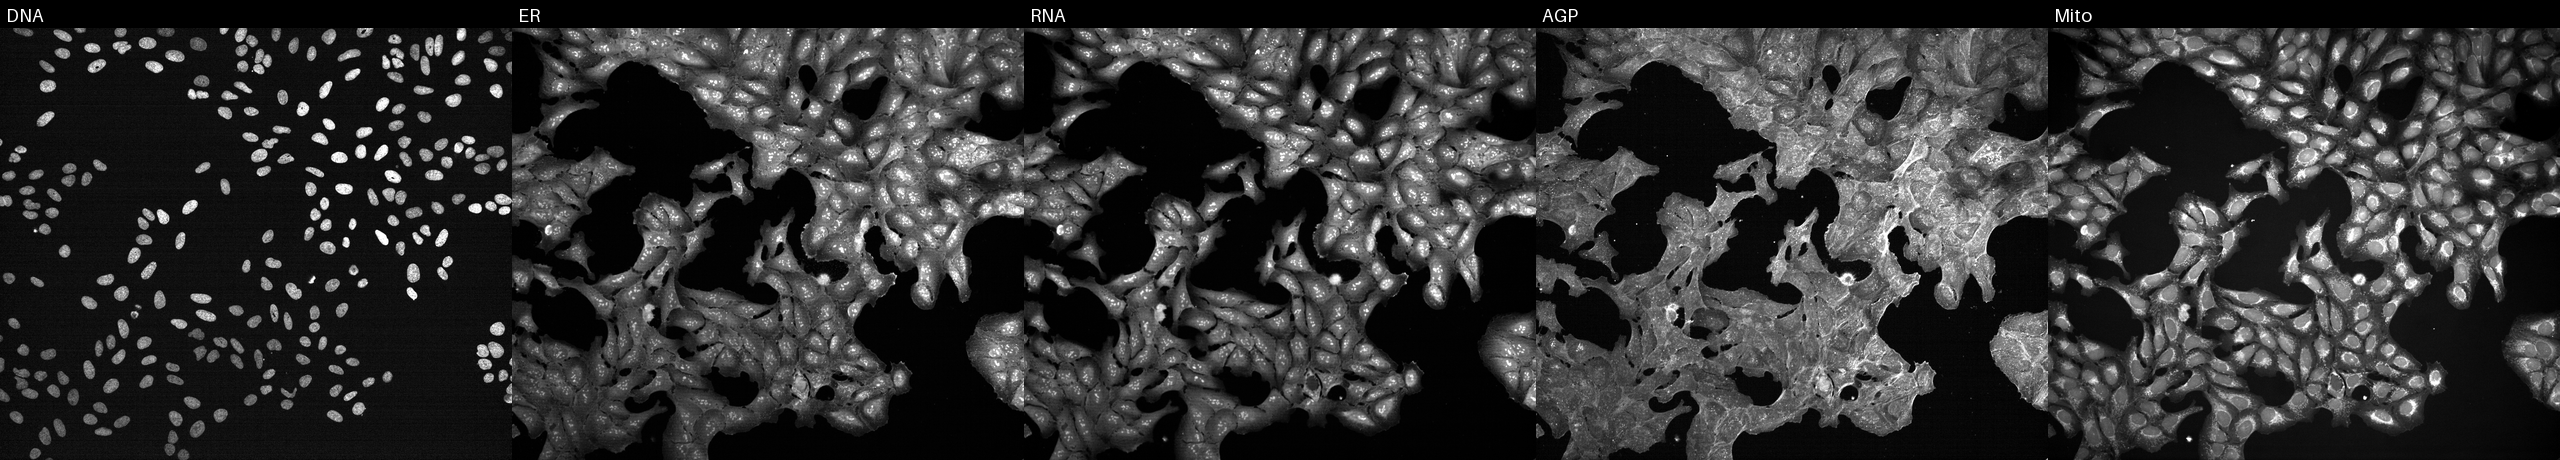
The five panels, left to right, show Hoechst 33342, concanavalin A, SYTO 14, phalloidin and WGA, MitoTracker. U2OS osteosarcoma cells perturbed with a small-molecule compound (InChIKey WDENQIQQYWYTPO-UHFFFAOYSA-N) (JUMP id JCP2022_097998). Cell Painting assay, JUMP-CP dataset. Source 7, plate CP2-SC1-25, well P07.